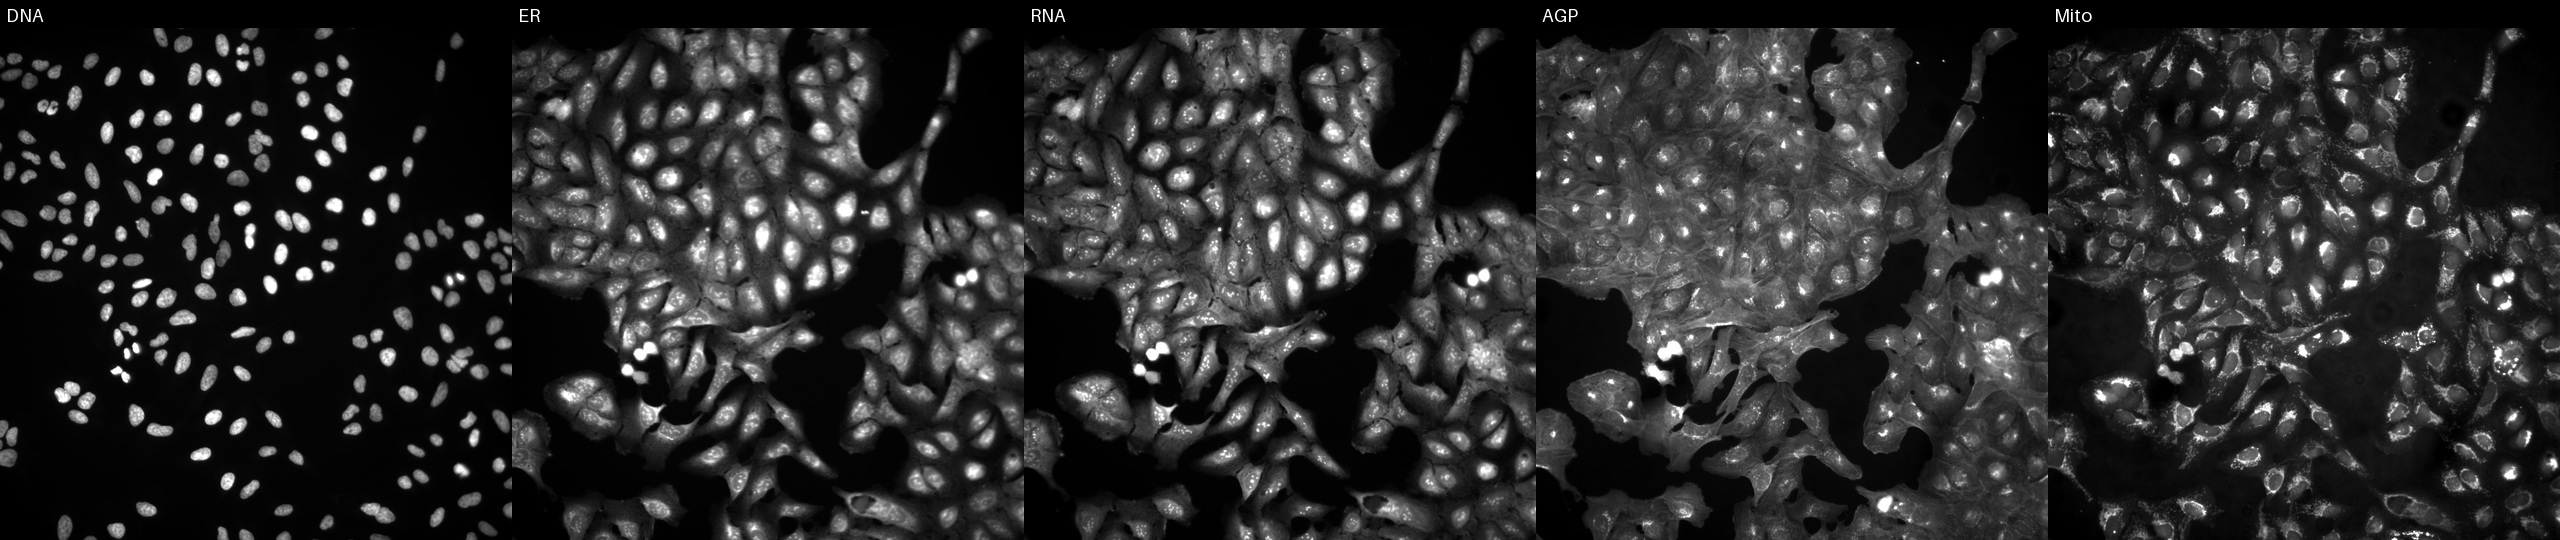
U2OS cells, Cell Painting assay, untreated (empty-well control). Panels show, left to right, DNA (nuclei); ER (endoplasmic reticulum); RNA (nucleoli and cytoplasmic RNA); AGP (actin cytoskeleton, Golgi, and plasma membrane); Mito (mitochondria). Each panel is percentile-stretched 16-bit fluorescence. Source 4, plate BR00123946, well E21.